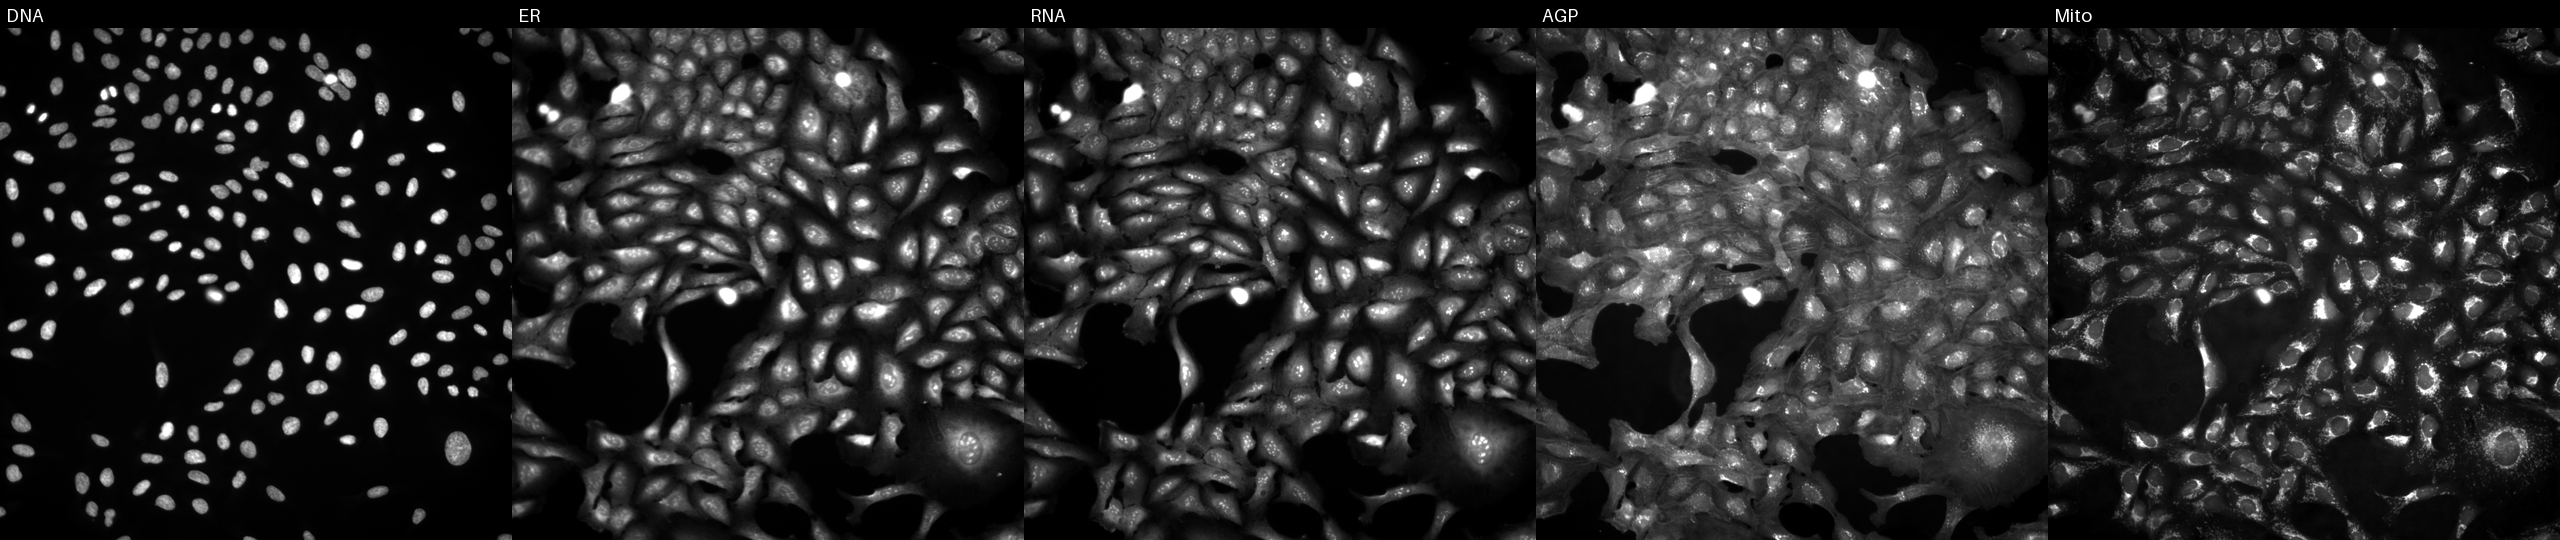
High-content fluorescence microscopy (Cell Painting). Cell line: U2OS. Perturbation: in an empty control well (no perturbation) (JUMP id JCP2022_999999). Panels show, left to right, DNA (nuclei); ER (endoplasmic reticulum); RNA (nucleoli and cytoplasmic RNA); AGP (actin cytoskeleton, Golgi, and plasma membrane); Mito (mitochondria).